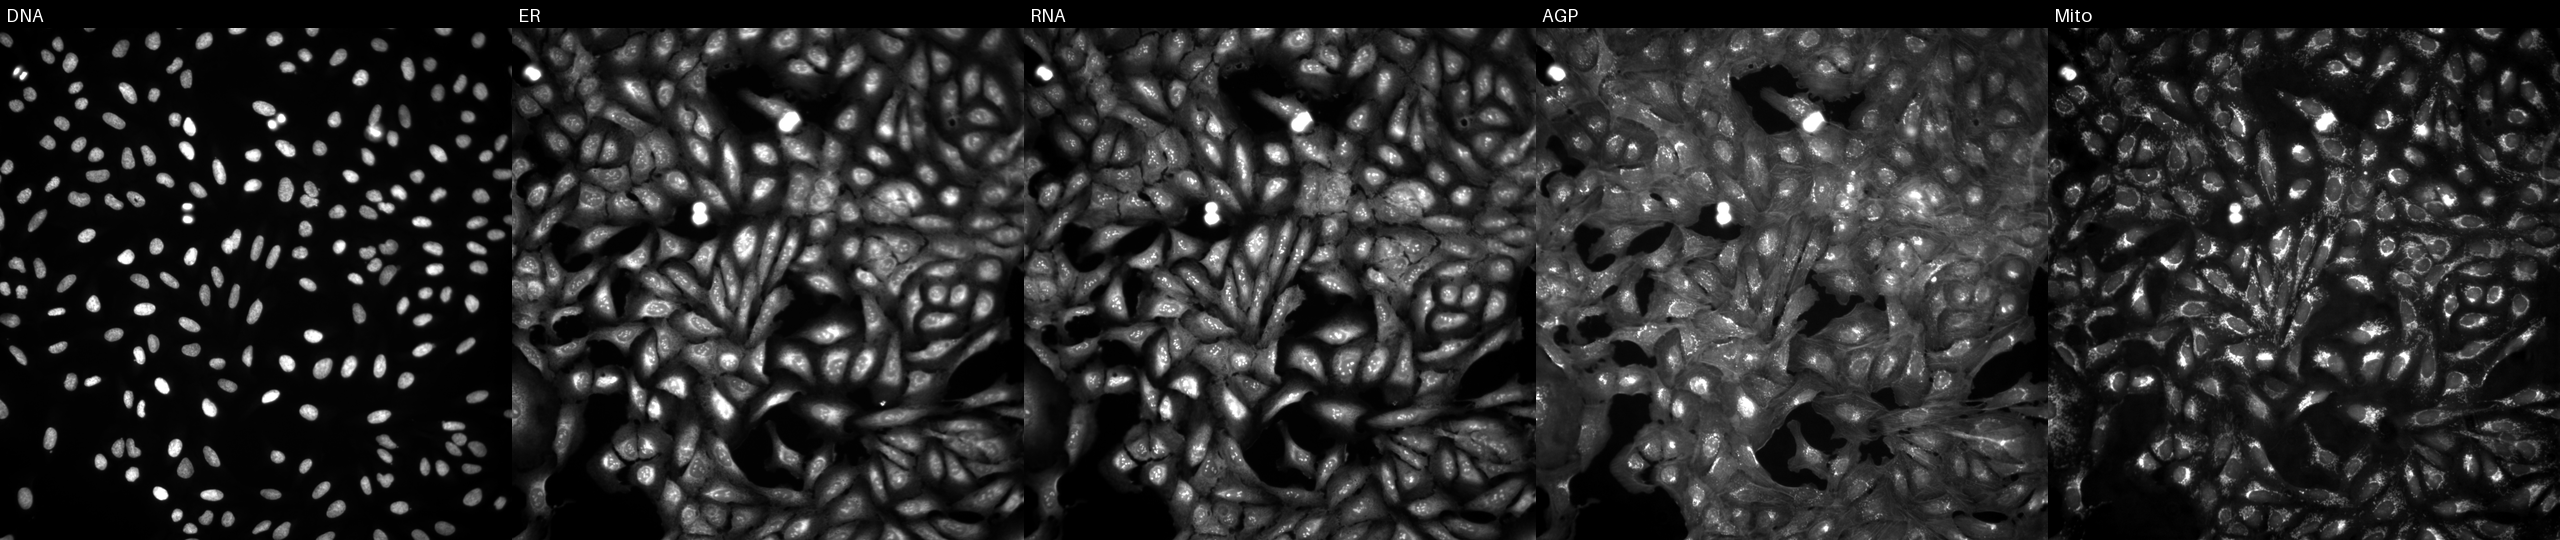
The five panels, left to right, show Hoechst 33342, concanavalin A, SYTO 14, phalloidin and WGA, MitoTracker. U2OS osteosarcoma cells in an empty control well (no perturbation). Cell Painting assay, JUMP-CP dataset.